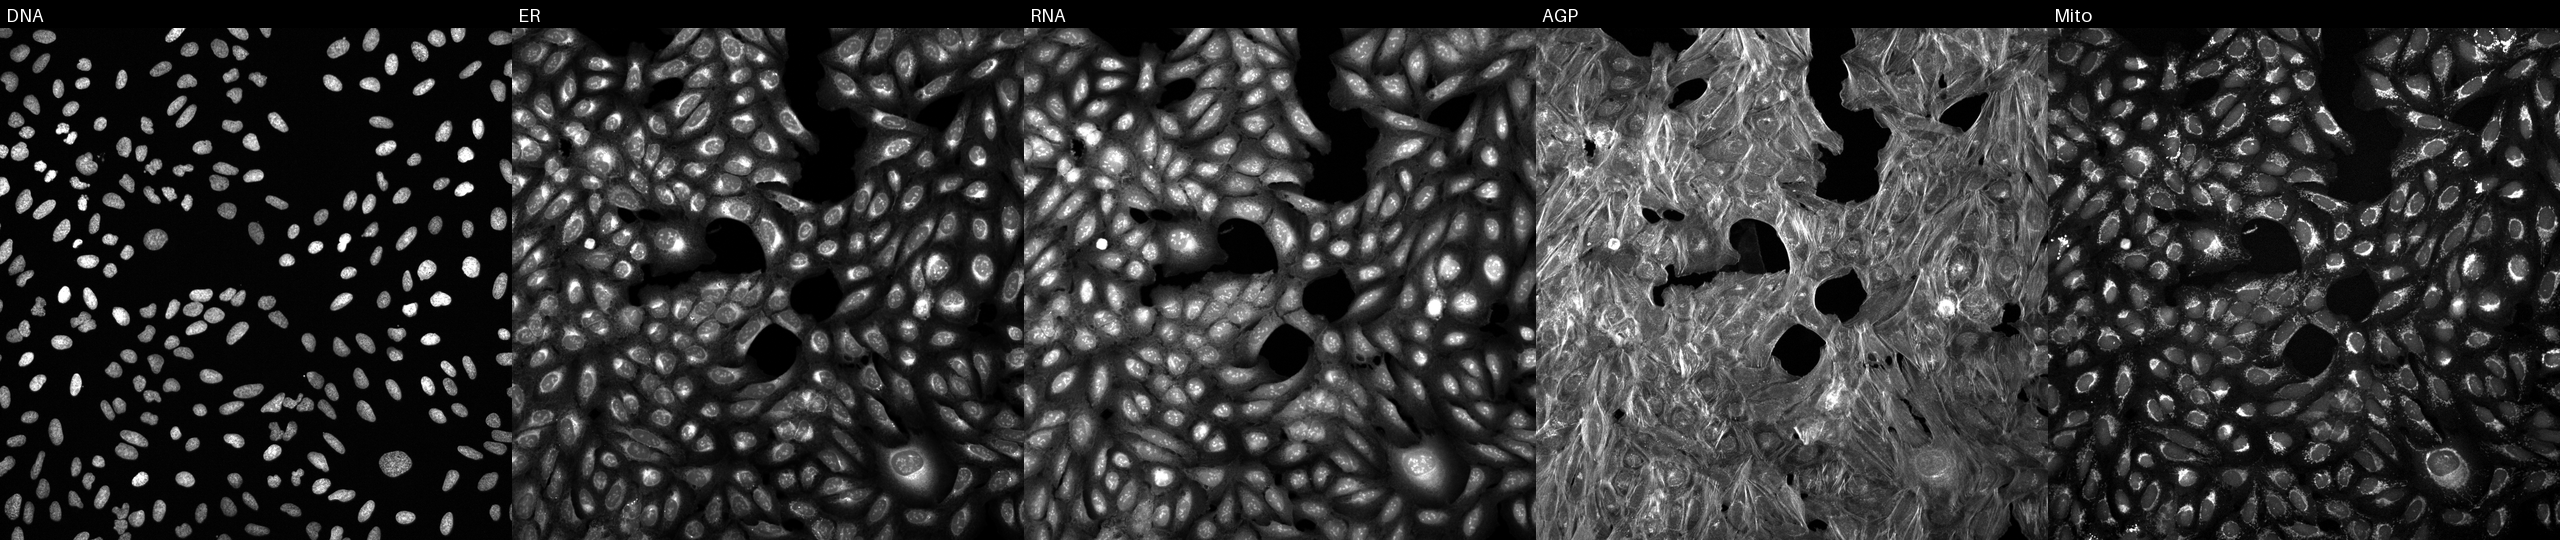
High-content fluorescence microscopy (Cell Painting). Cell line: U2OS. Perturbation: exposed to a small-molecule compound (InChIKey XSDPCSDWKXMYLT-UHFFFAOYSA-N). From left to right: Hoechst 33342, concanavalin A, SYTO 14, phalloidin and WGA, MitoTracker. Source 6, plate 110000293082, well J19.